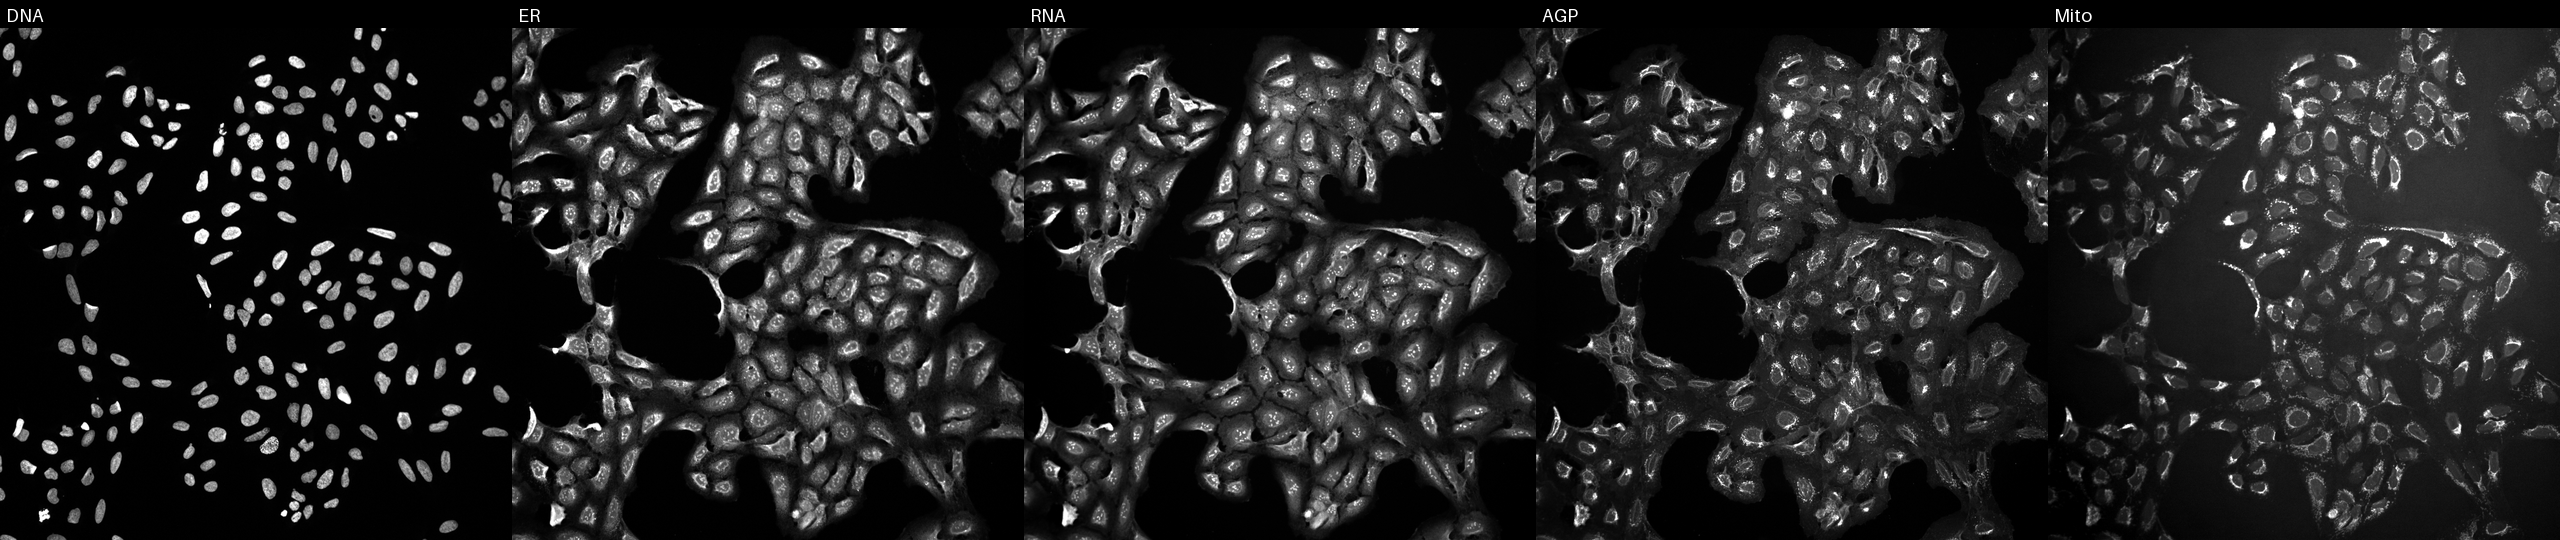
Five-channel Cell Painting image of U2OS cells exposed to a small-molecule compound (JUMP id JCP2022_105539). Panels show, left to right, DNA, ER, RNA, AGP, and Mito. Source 10, plate Dest210803-153958, well K15.